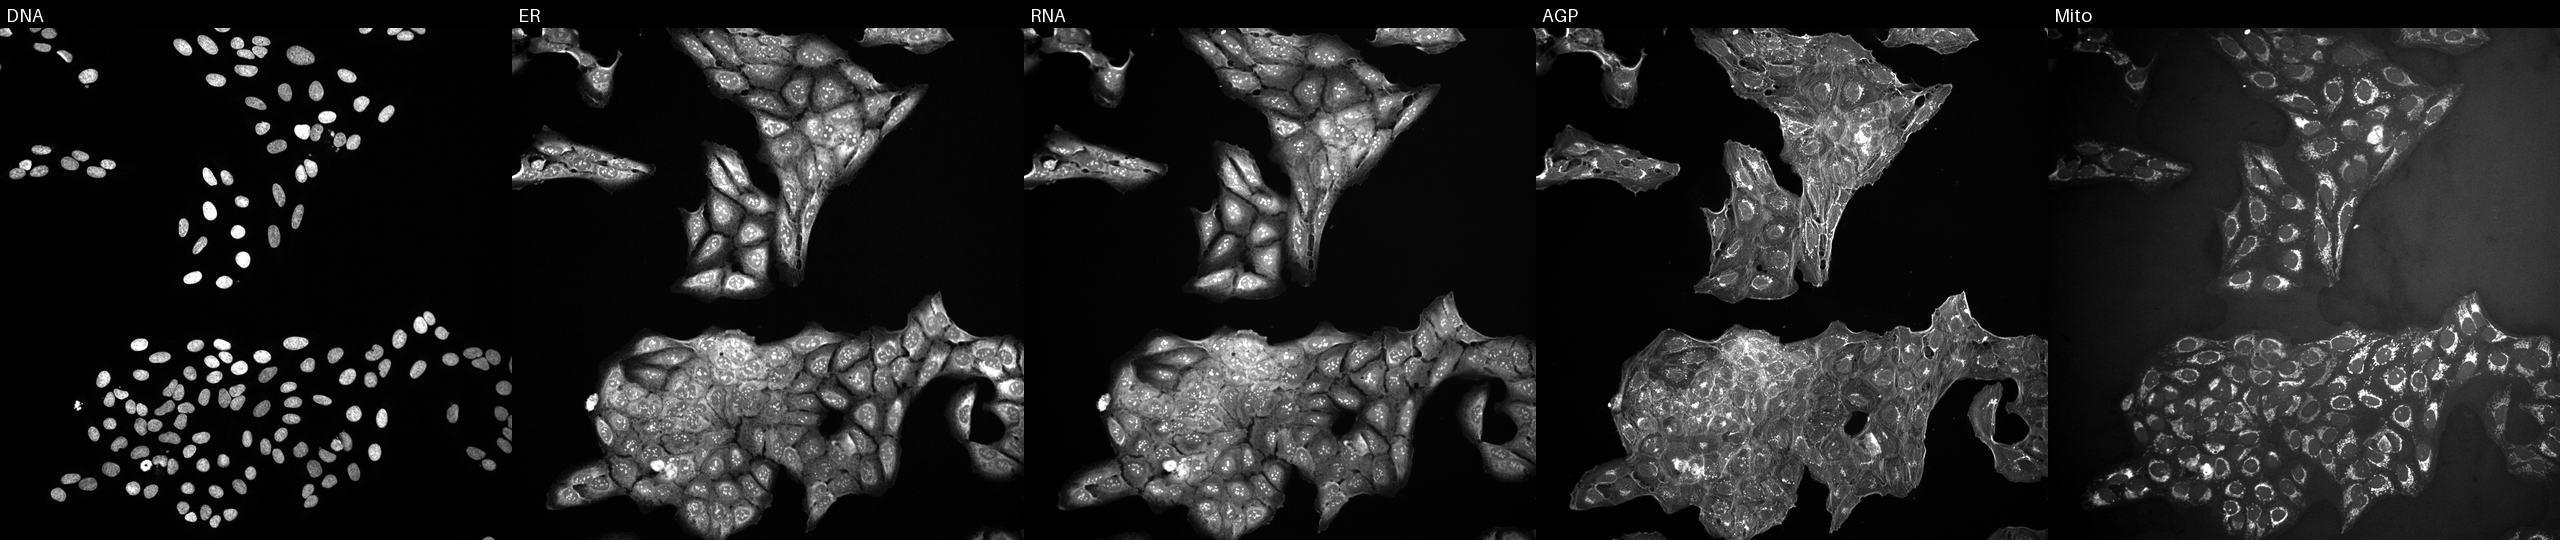
This image strip shows the five Cell Painting channels for a single field of U2OS cells perturbed with a small-molecule compound (InChIKey SIENEDBCUCLKSY-UHFFFAOYSA-N) (JUMP id JCP2022_083398). Panels show, left to right, DNA, ER, RNA, AGP, and Mito. Source 10, plate Dest210531-152149, well L17.